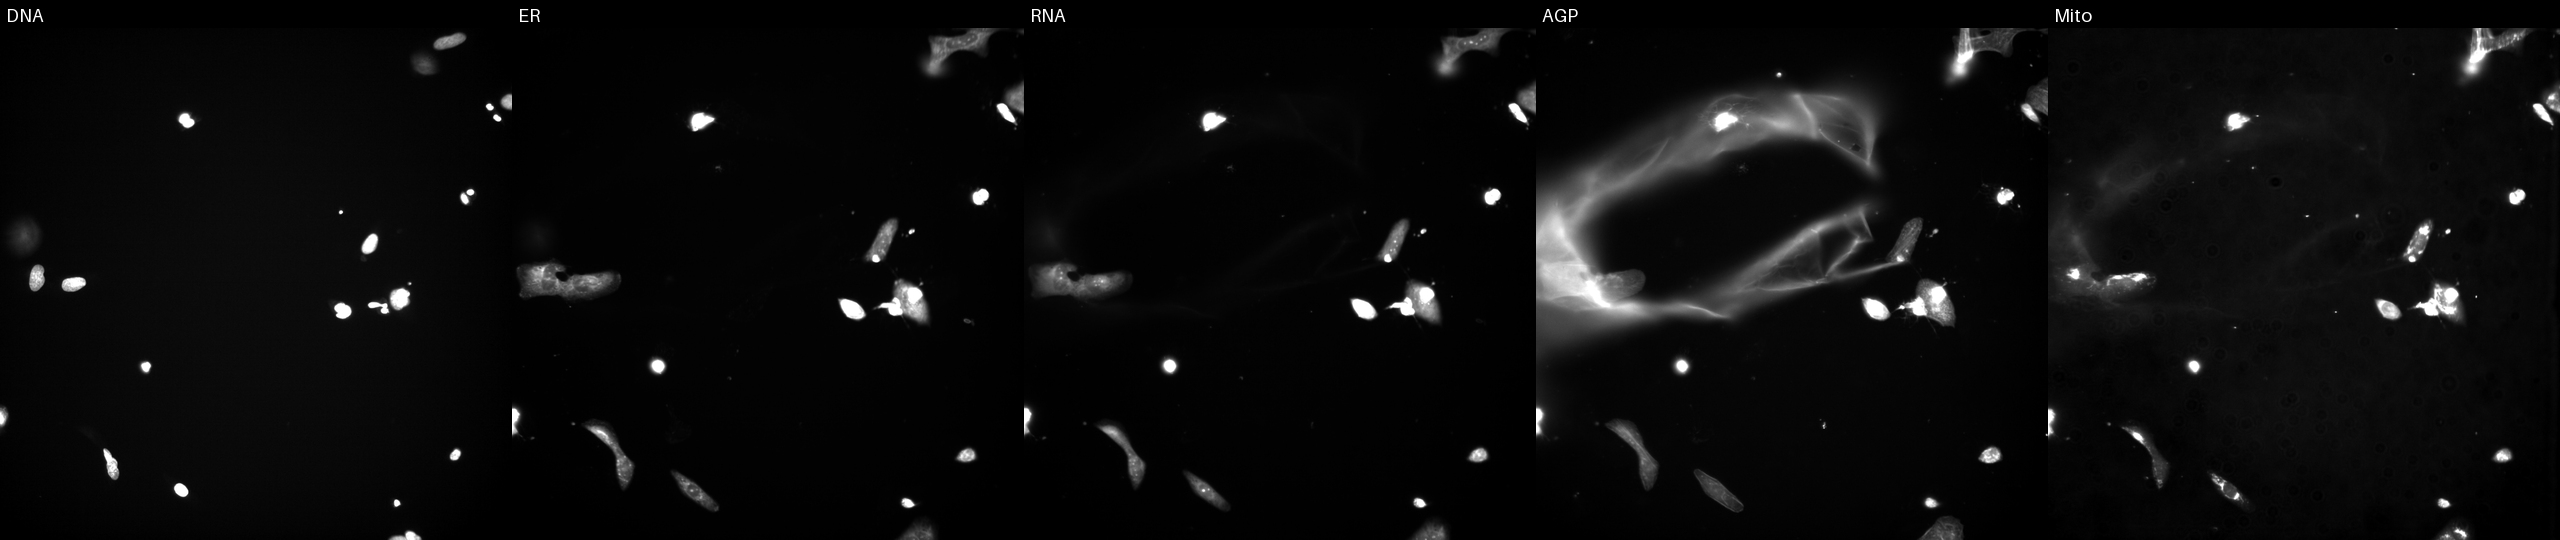
Five-channel Cell Painting image of U2OS cells exposed to a small-molecule compound (JUMP id JCP2022_030049). Channels (left→right): DNA, ER, RNA, AGP, and Mito.